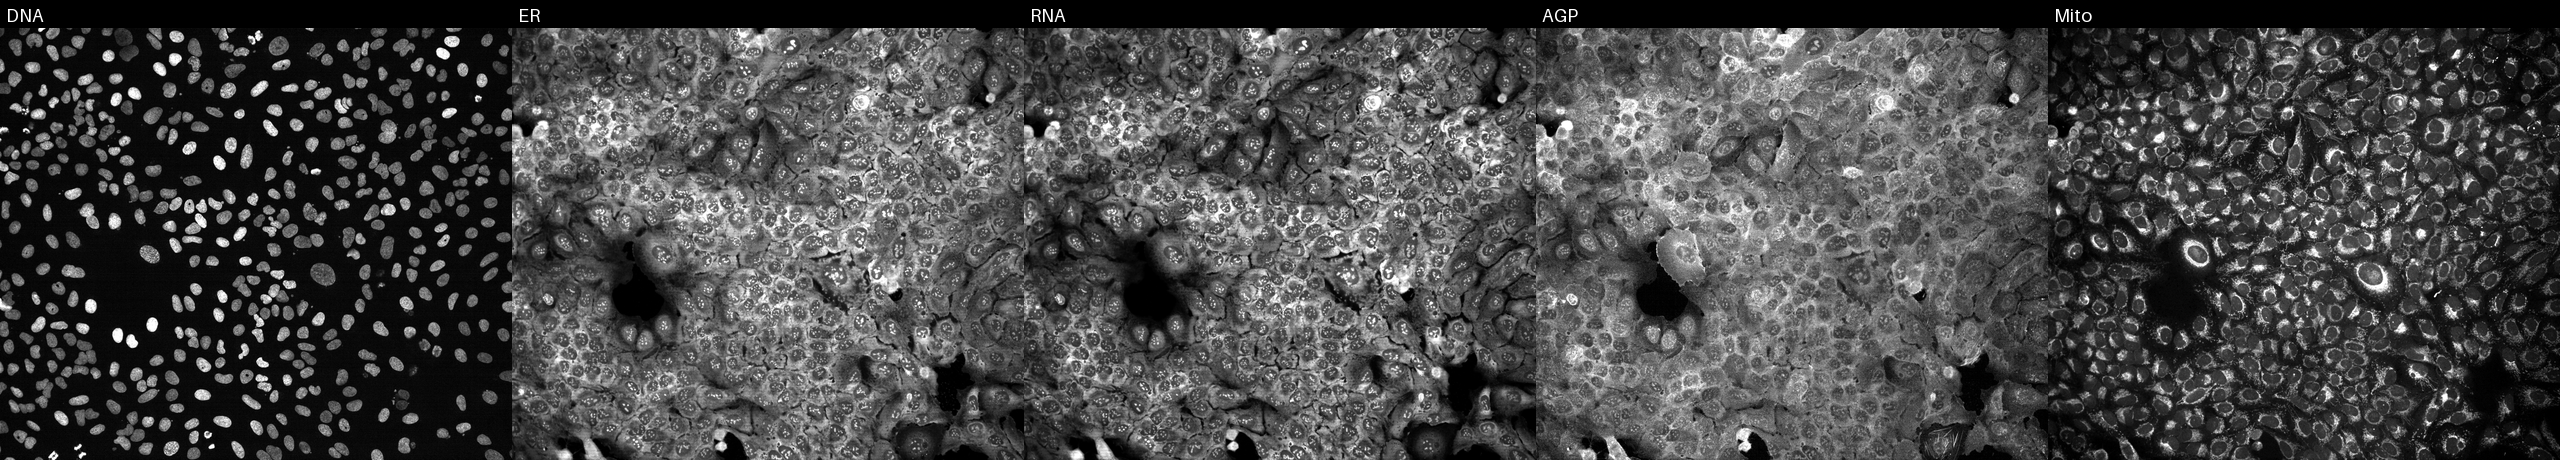
High-content fluorescence microscopy (Cell Painting). Cell line: U2OS. Perturbation: CRISPR-edited to disrupt RAP1GAP (JUMP id JCP2022_805830). Panels show, left to right, Hoechst 33342, concanavalin A, SYTO 14, phalloidin and WGA, MitoTracker.